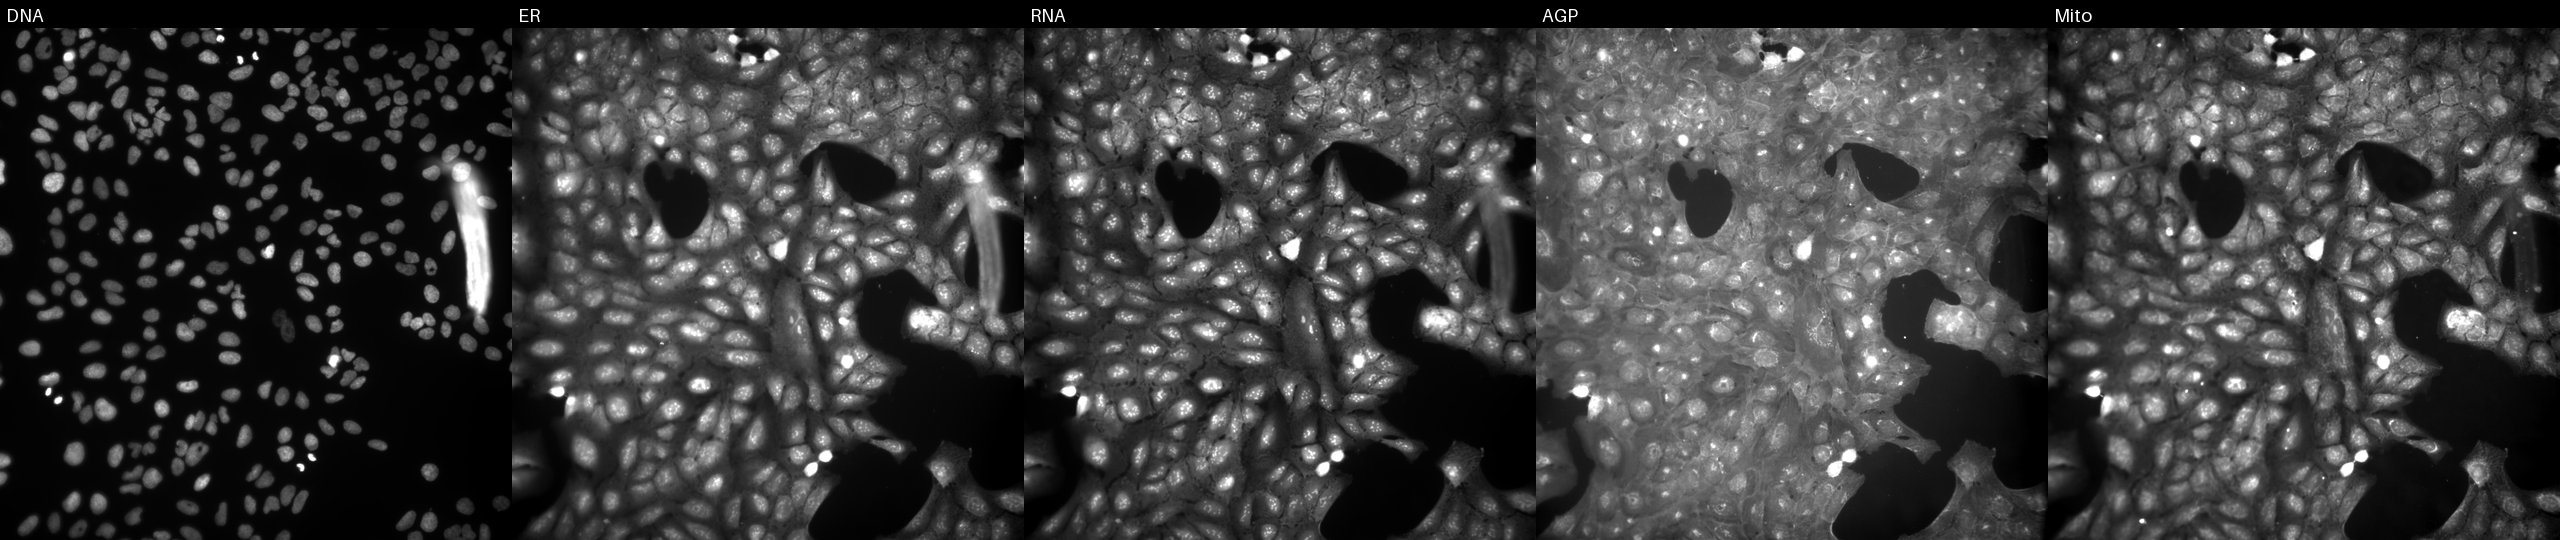
This image strip shows the five Cell Painting channels for a single field of U2OS cells treated with a small-molecule compound (InChIKey TTZLHHXRYFTEHO-UHFFFAOYSA-N) (JUMP id JCP2022_086686). Panels show, left to right, DNA, ER, RNA, AGP, and Mito.